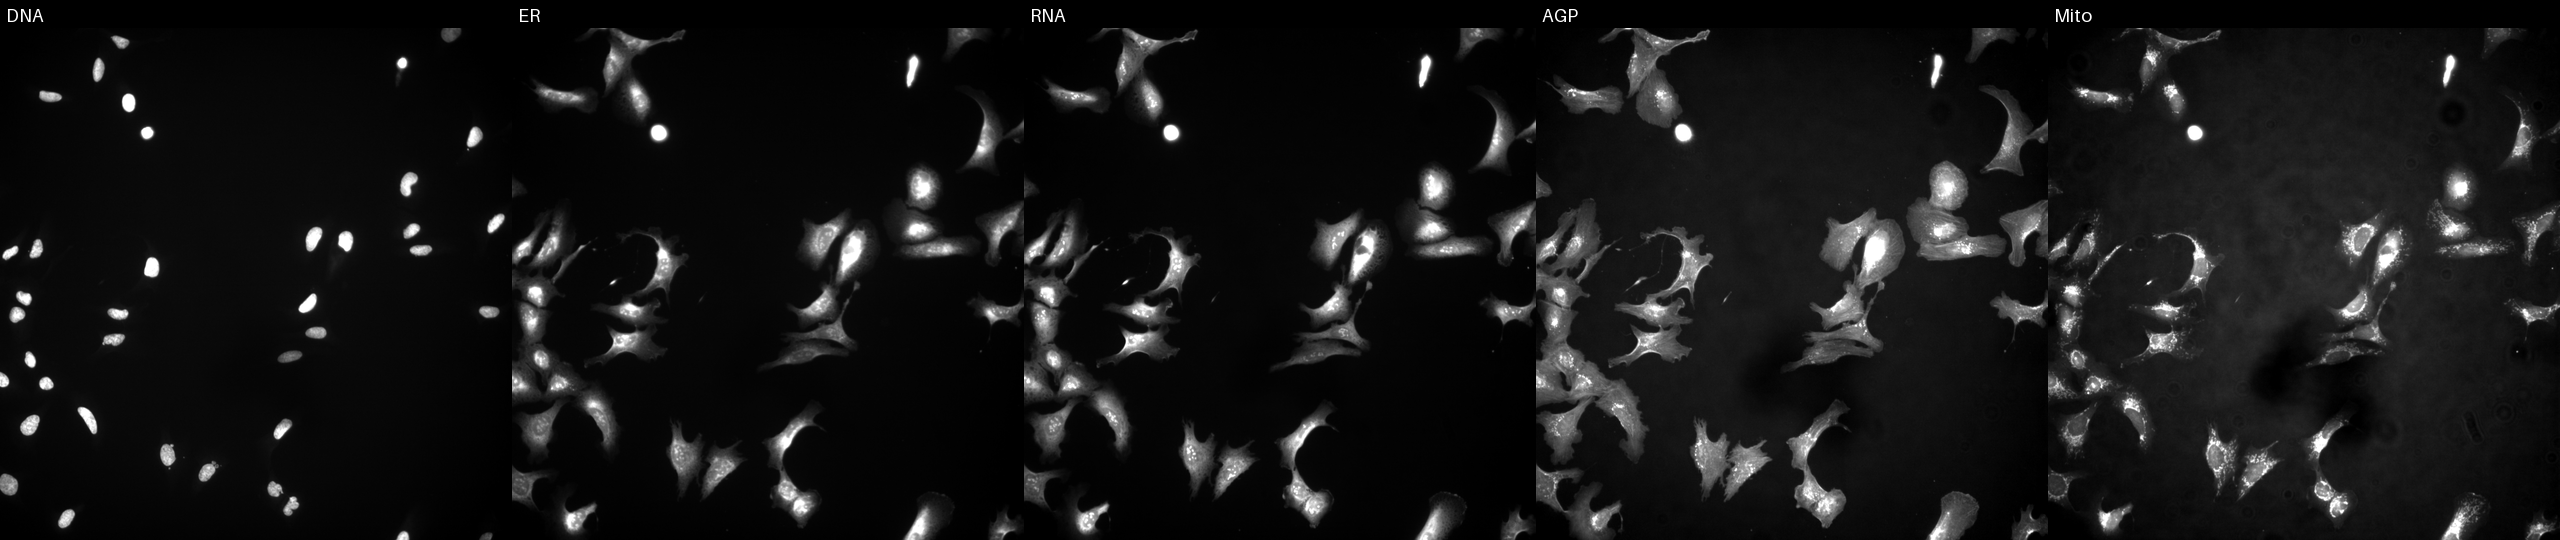
JUMP Cell Painting — ORF plate. U2OS cells transduced with an ORF construct for XLOC_l2_015194 (JUMP id JCP2022_909929). From left to right: Hoechst 33342, concanavalin A, SYTO 14, phalloidin and WGA, MitoTracker. Source 4, plate BR00124790, well E12.